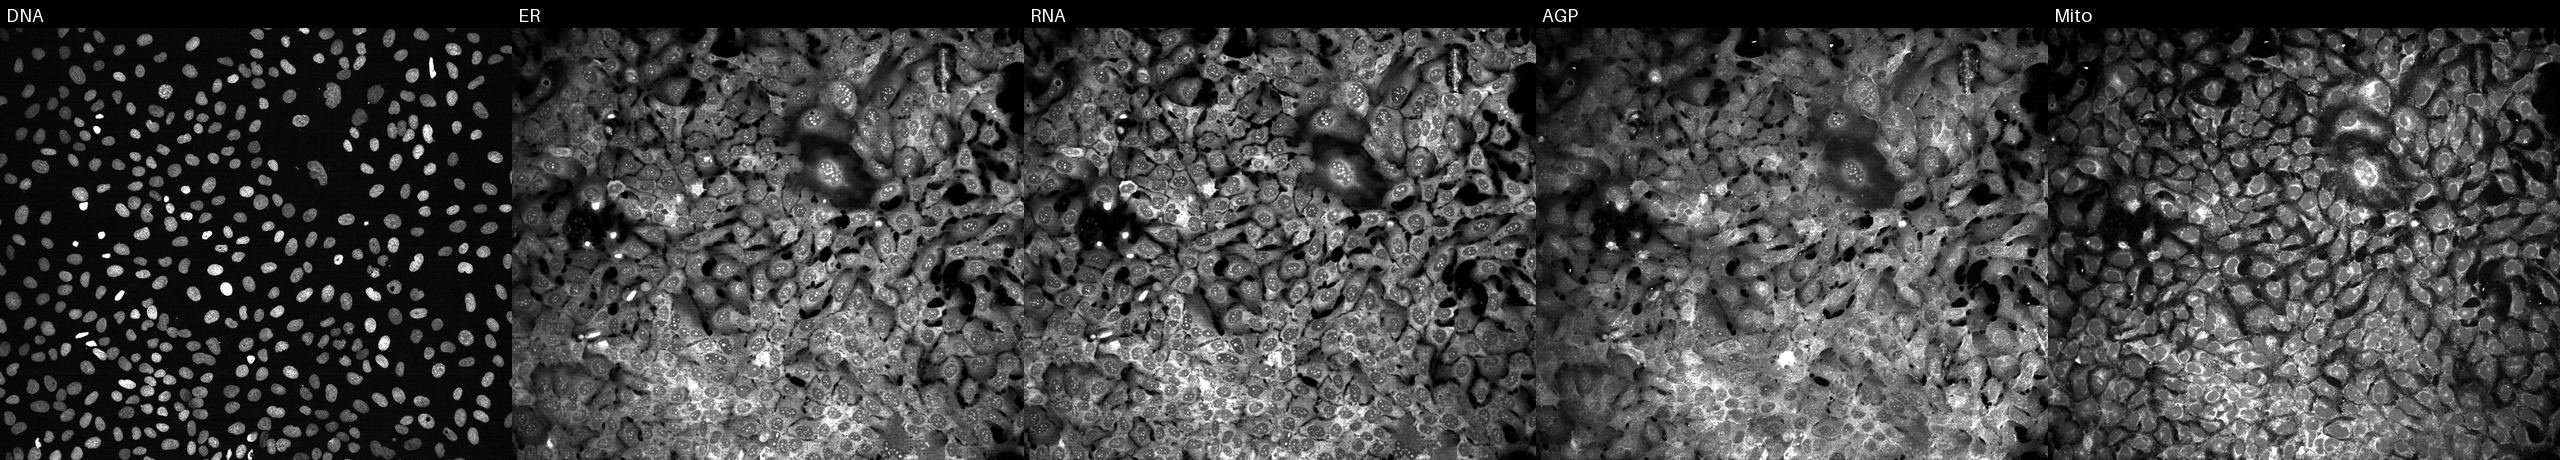
U2OS cells, Cell Painting assay, treated with FK-866 (positive-control compound) (JUMP id JCP2022_046054). From left to right: Hoechst 33342, concanavalin A, SYTO 14, phalloidin and WGA, MitoTracker. Each panel is percentile-stretched 16-bit fluorescence.